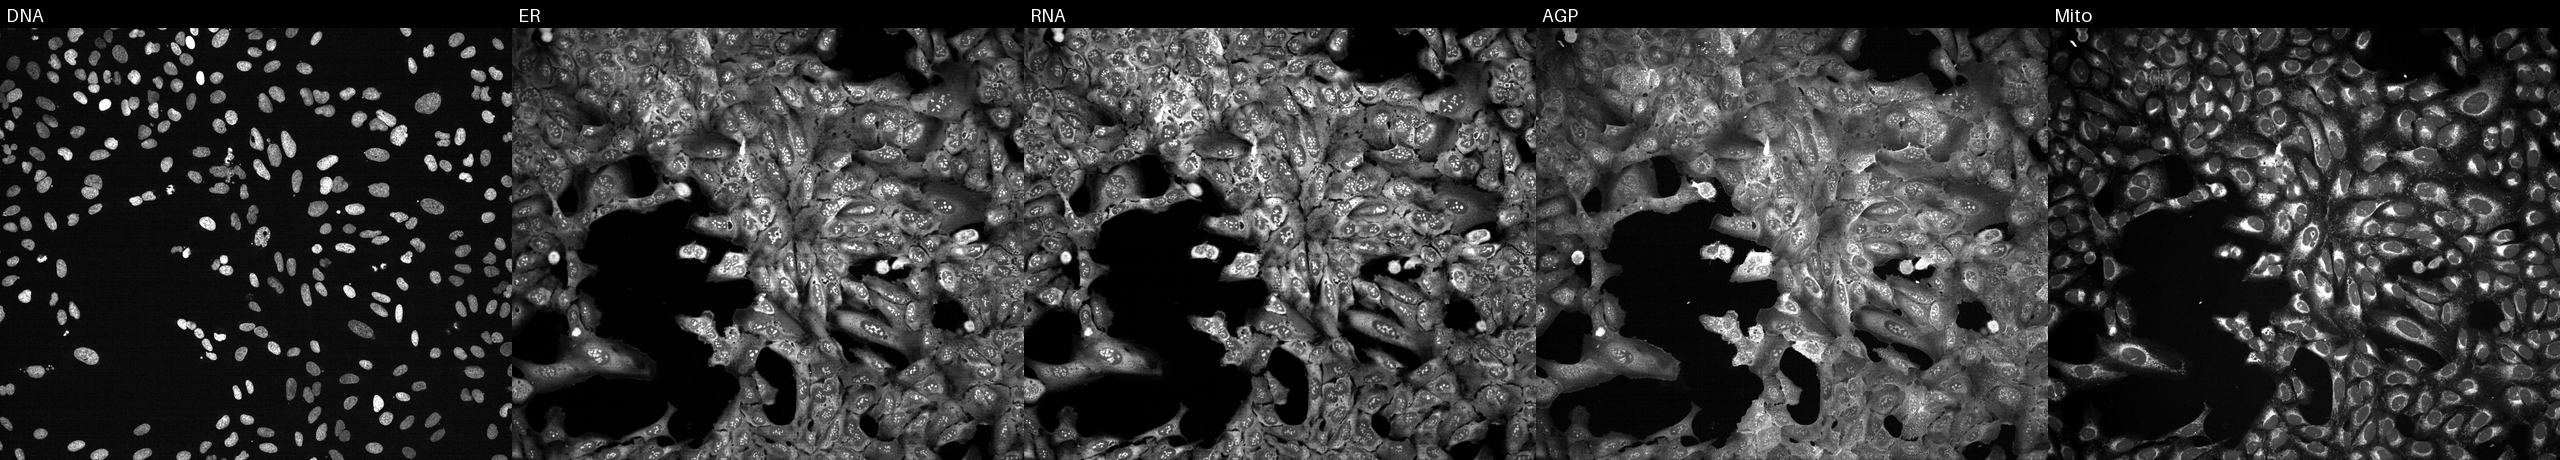
JUMP Cell Painting — CRISPR plate. U2OS cells with GALNT3 knocked out by CRISPR. Channels (left→right): Hoechst 33342, concanavalin A, SYTO 14, phalloidin and WGA, MitoTracker.